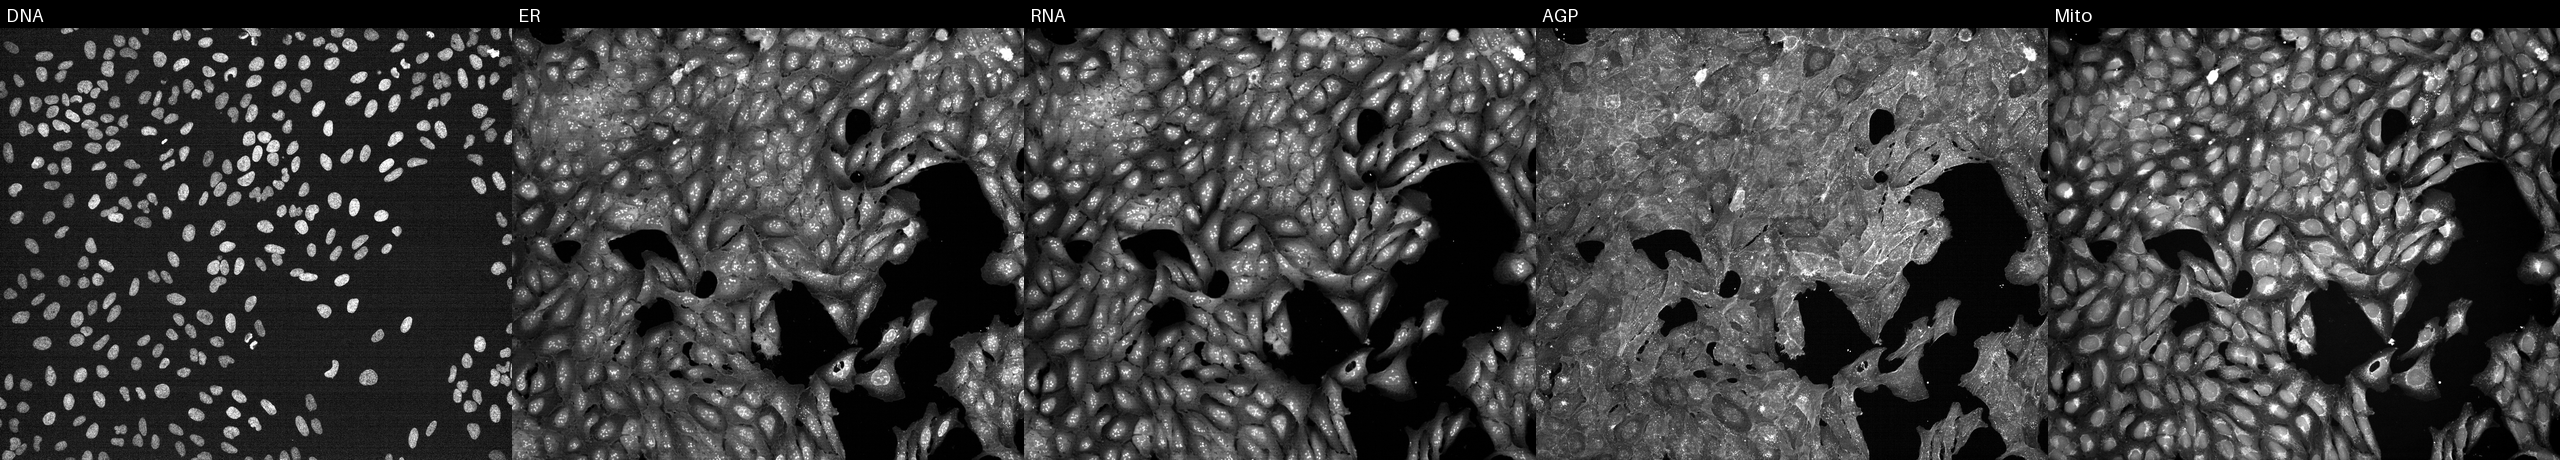
The five panels, left to right, show DNA, ER, RNA, AGP, and Mito. U2OS osteosarcoma cells exposed to a small-molecule compound (InChIKey OJLOPKGSLYJEMD-UHFFFAOYSA-N) [SMILES: CCCCC(C)(O)CC=CC1C(O)CC(=O)C1CCCCCCC(=O)OC] (JUMP id JCP2022_064183). Cell Painting assay, JUMP-CP dataset. Source 7, plate CP1-SC1-25, well E09.